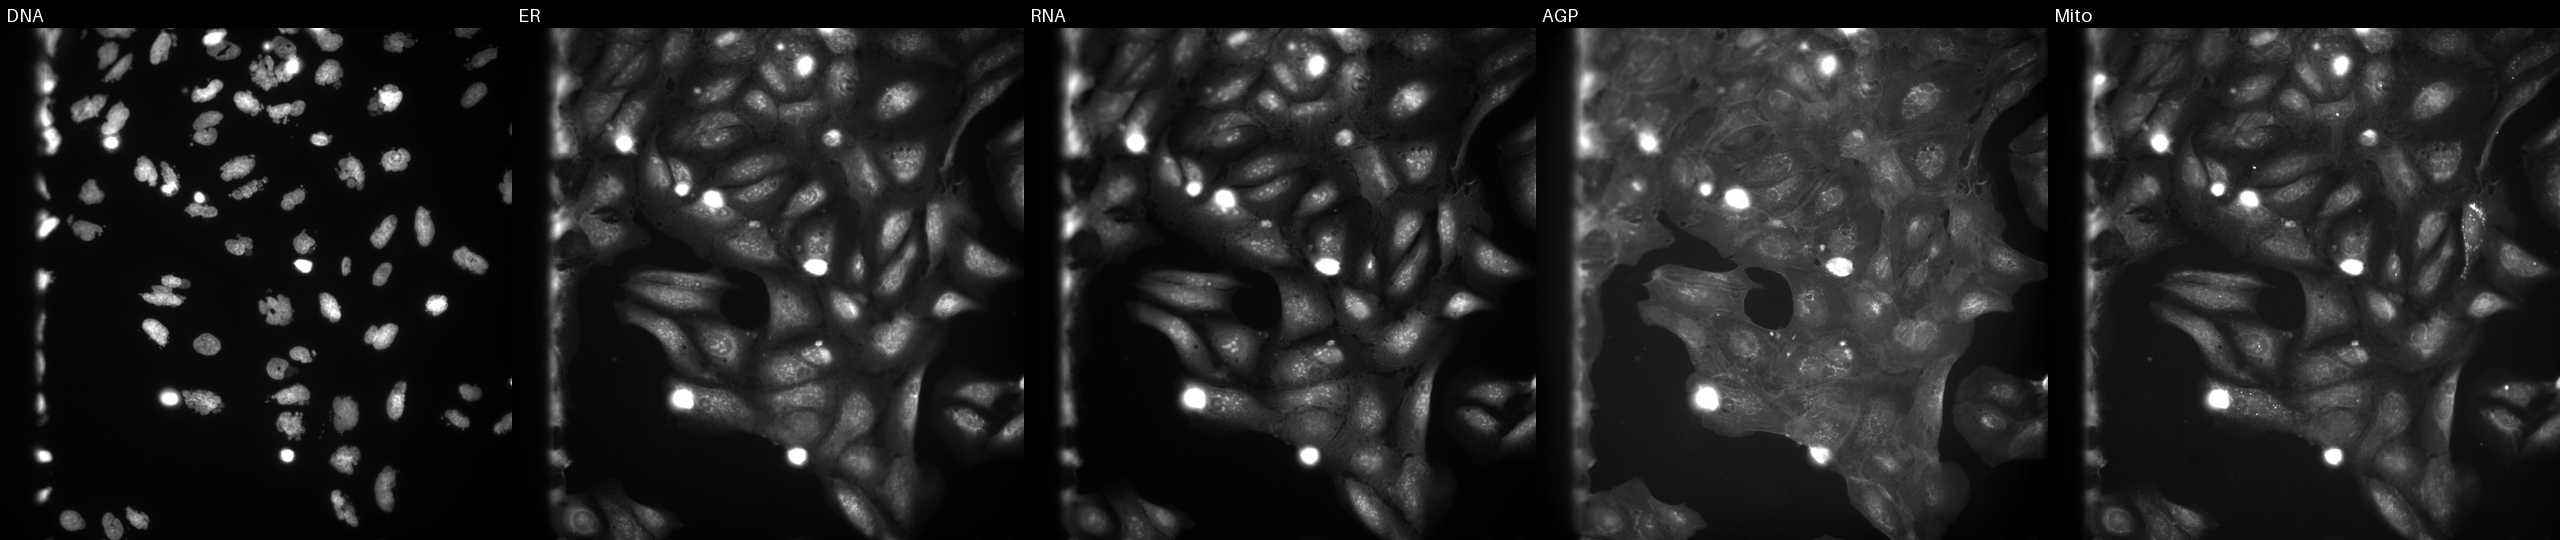
Five-channel Cell Painting image of U2OS cells exposed to the positive-control compound AMG900 (JUMP id JCP2022_037716). From left to right: DNA, ER, RNA, AGP, and Mito.